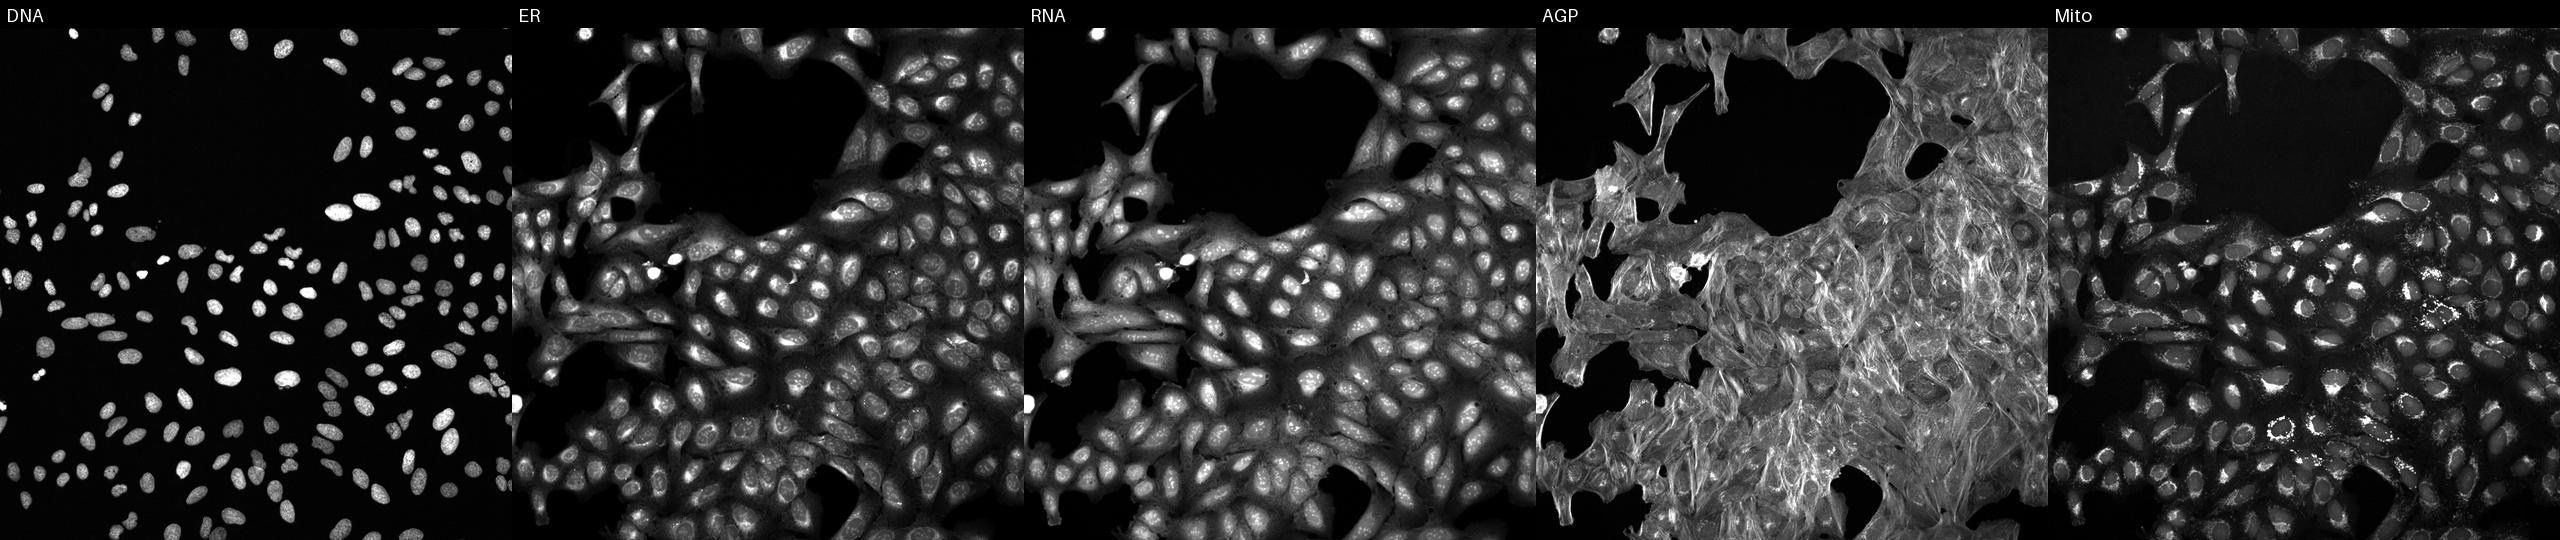
This image strip shows the five Cell Painting channels for a single field of U2OS cells exposed to DMSO alone as a negative control. The five panels, left to right, show Hoechst 33342, concanavalin A, SYTO 14, phalloidin and WGA, MitoTracker.